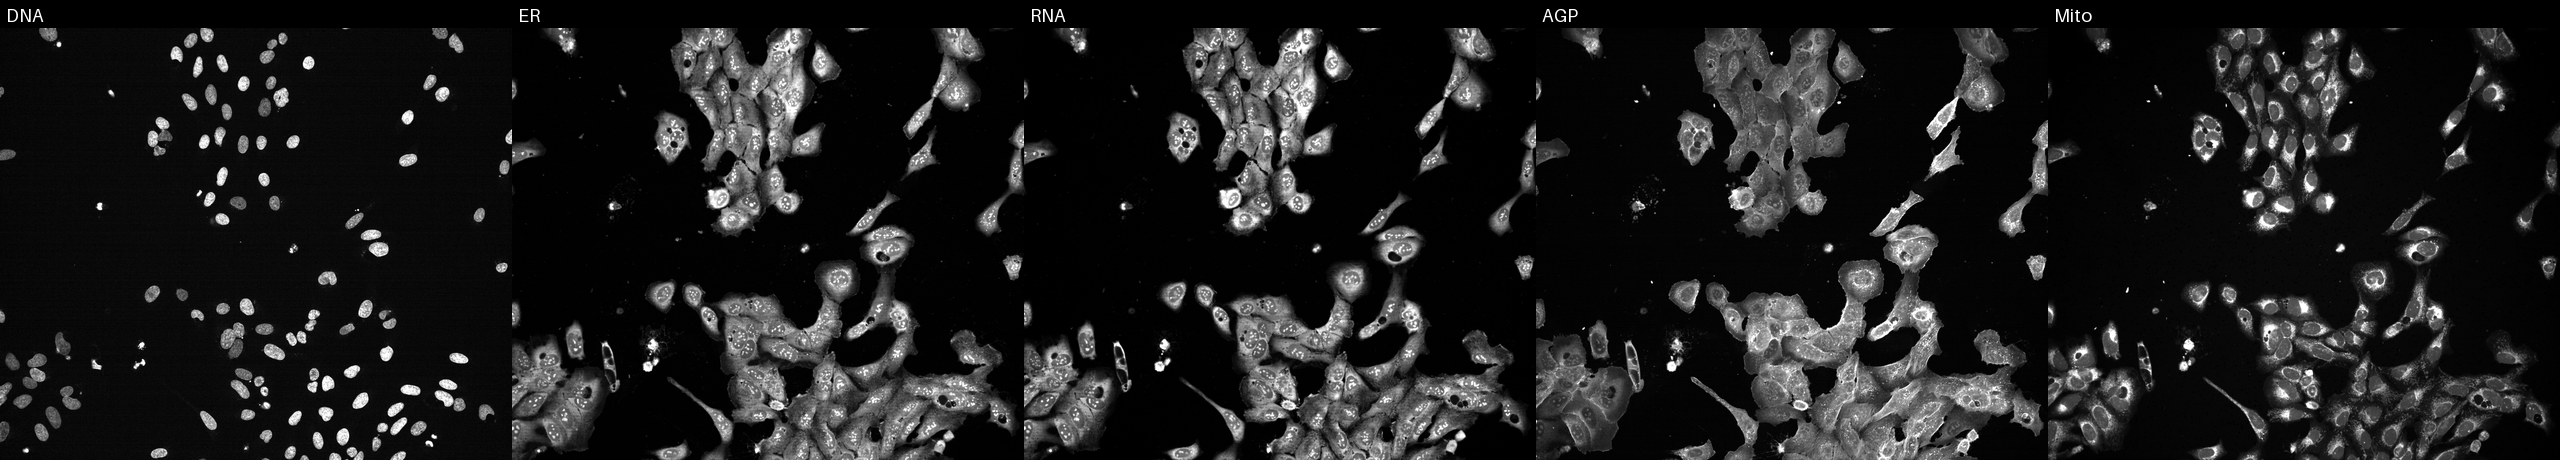
High-content fluorescence microscopy (Cell Painting). Cell line: U2OS. Perturbation: CRISPR-edited to disrupt PSMB7. Channels (left→right): Hoechst 33342, concanavalin A, SYTO 14, phalloidin and WGA, MitoTracker.